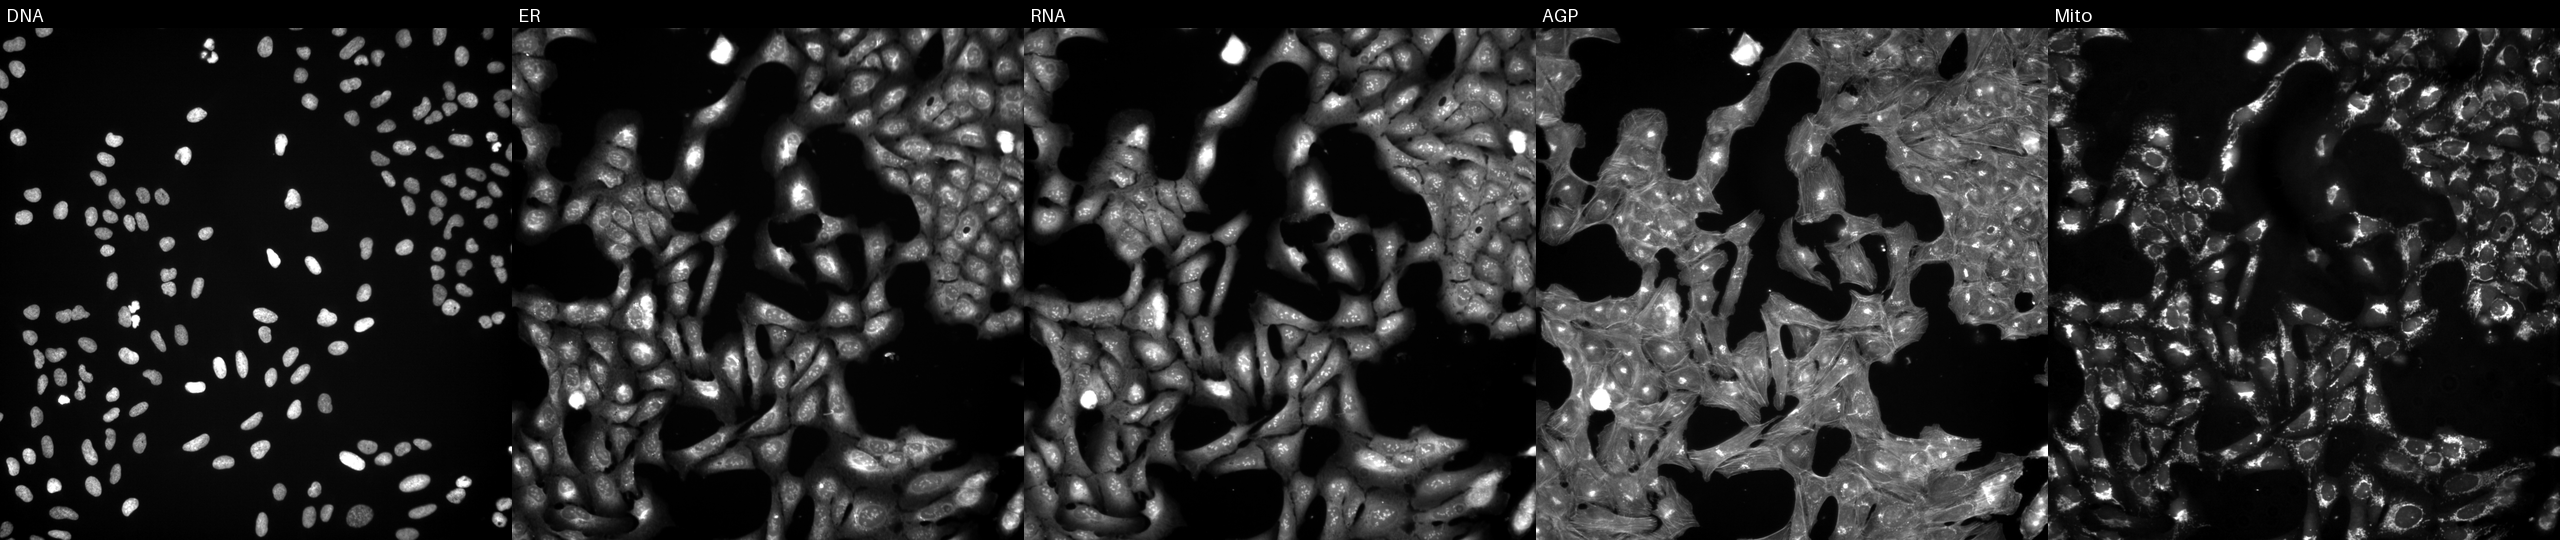
Five-channel Cell Painting image of U2OS cells perturbed with a small-molecule compound (InChIKey JYLNVJYYQQXNEK-UHFFFAOYSA-N). The five panels, left to right, show DNA, ER, RNA, AGP, and Mito. Source 3, plate JCPQC053, well I03.